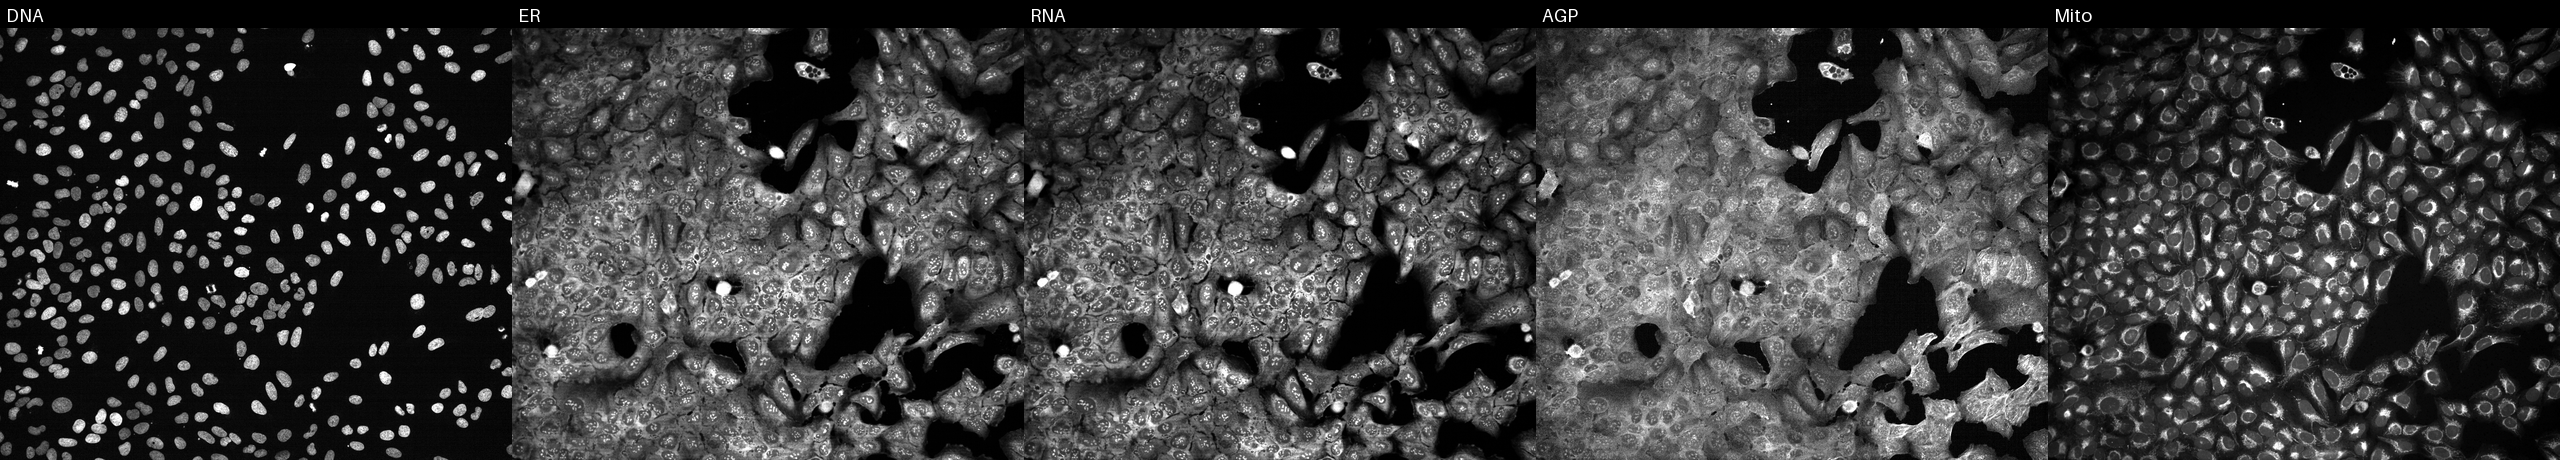
Five-channel Cell Painting image of U2OS cells CRISPR-edited to disrupt DNM1L. From left to right: Hoechst 33342, concanavalin A, SYTO 14, phalloidin and WGA, MitoTracker. Source 13, plate CP-CC9-R3-02, well P18.